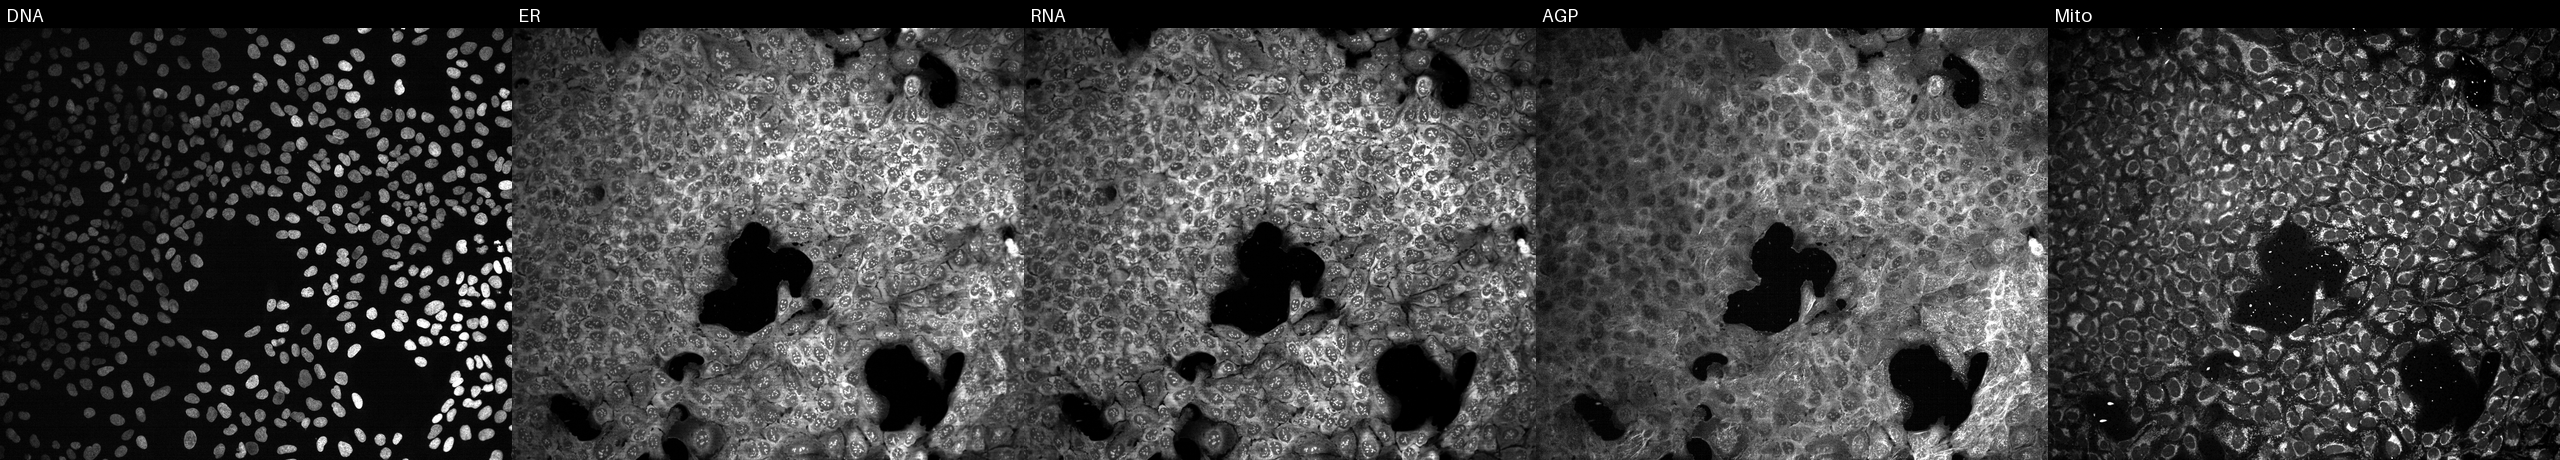
Five-channel Cell Painting image of U2OS cells exposed to the positive-control compound LY2109761. The five panels, left to right, show DNA, ER, RNA, AGP, and Mito.